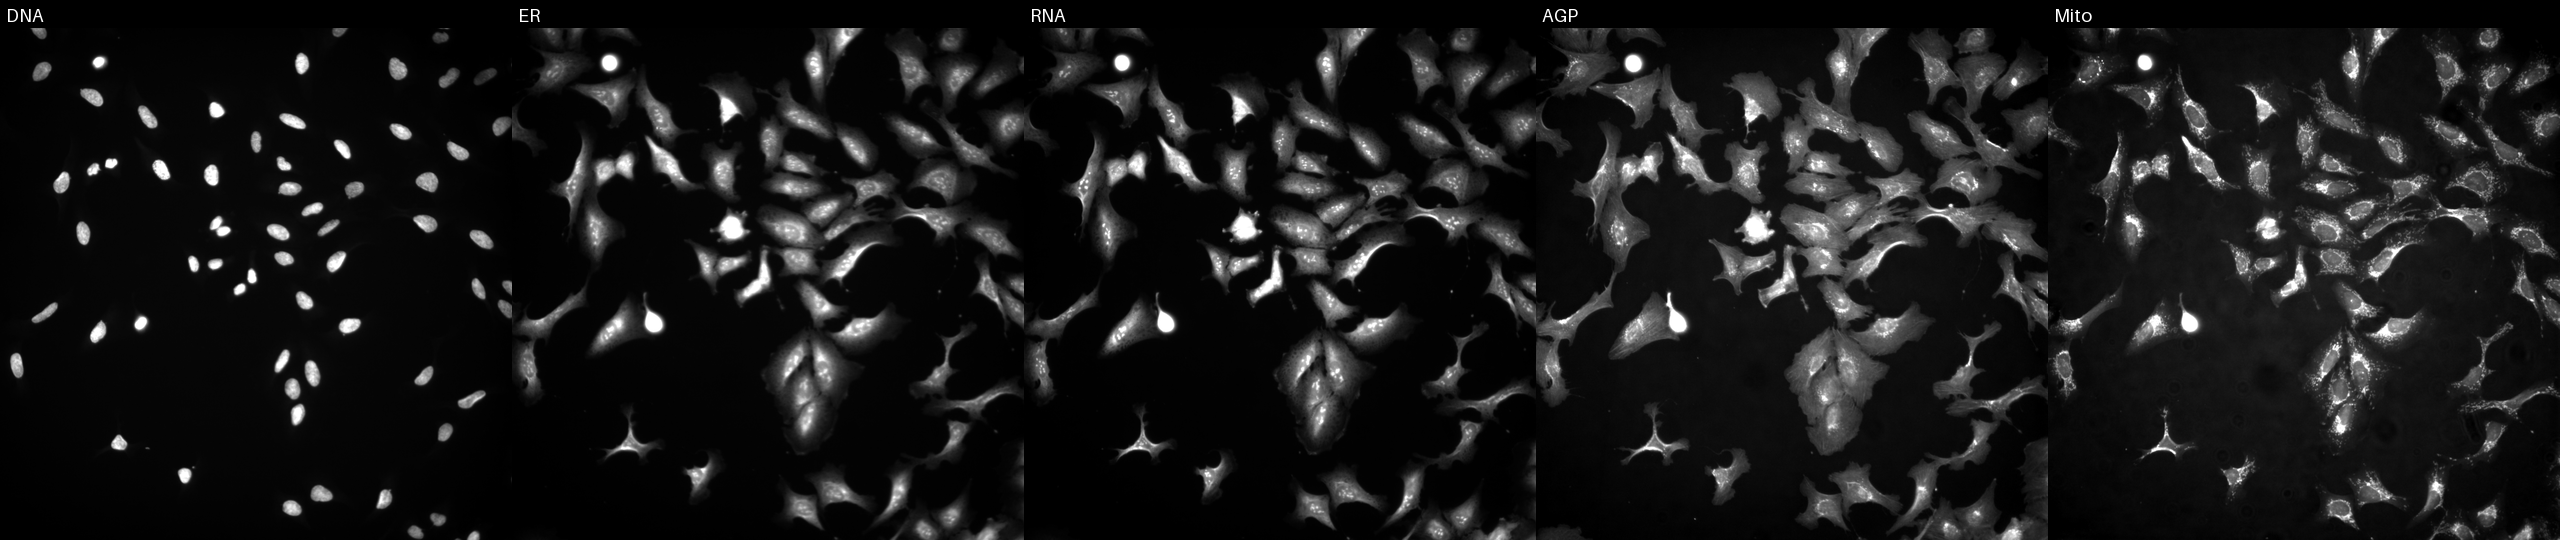
This image strip shows the five Cell Painting channels for a single field of U2OS cells transduced with an ORF construct for MRPL55 (JUMP id JCP2022_904530). Channels (left→right): Hoechst 33342, concanavalin A, SYTO 14, phalloidin and WGA, MitoTracker.